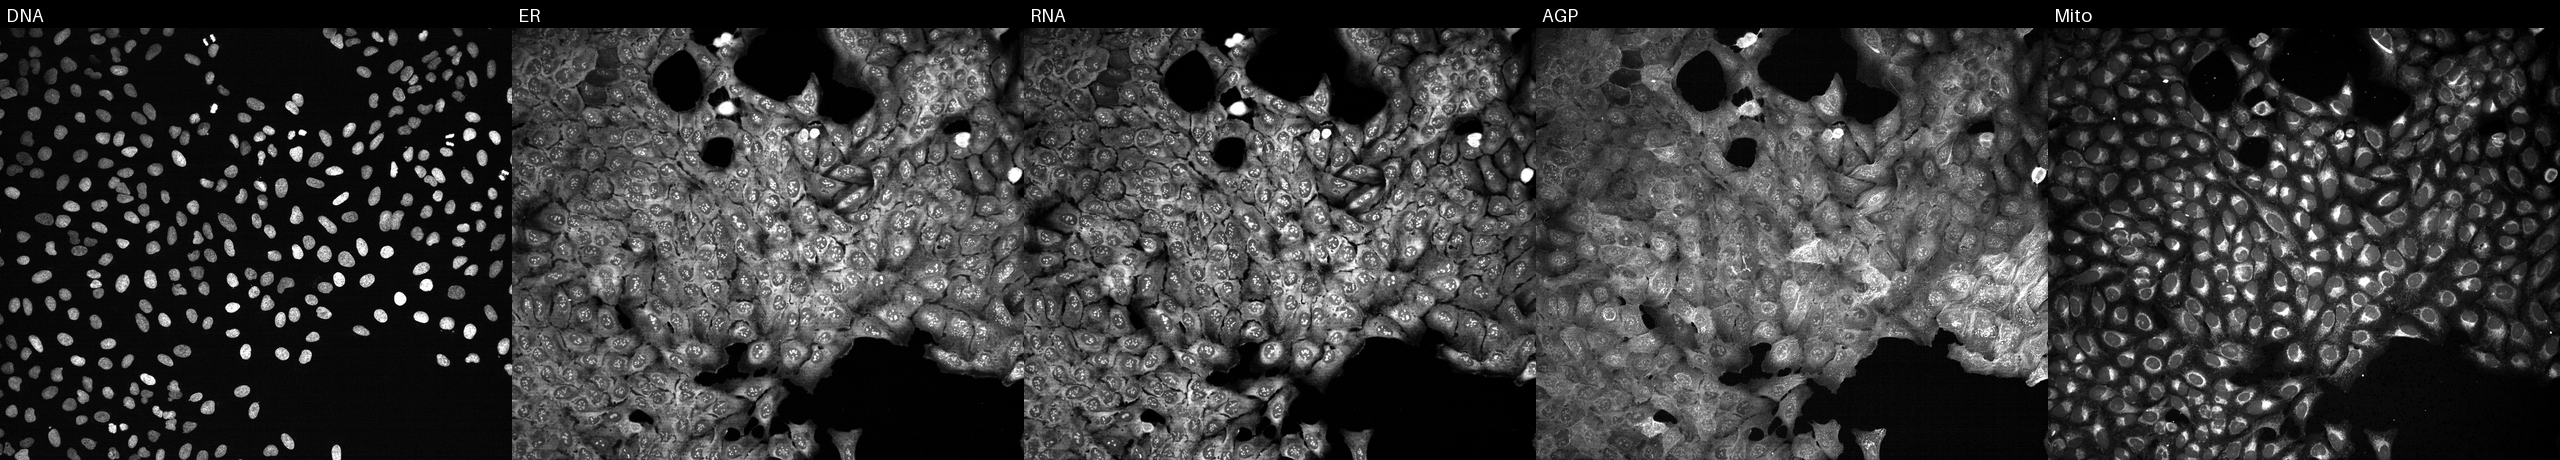
High-content fluorescence microscopy (Cell Painting). Cell line: U2OS. Perturbation: CRISPR-edited to disrupt EGLN3. Panels show, left to right, DNA, ER, RNA, AGP, and Mito.